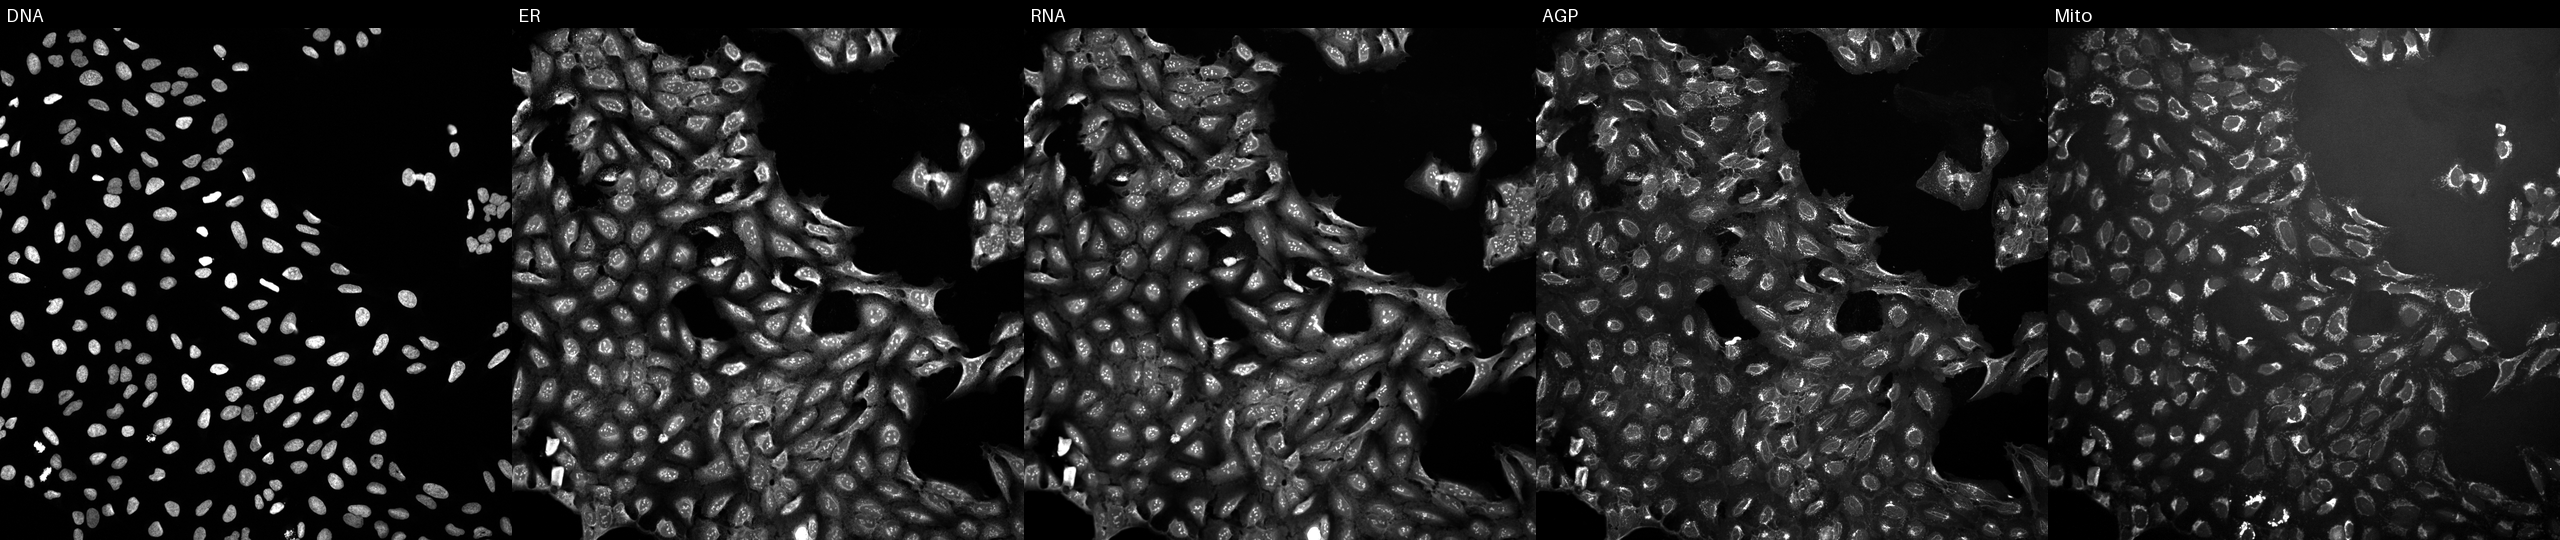
JUMP Cell Painting — TARGET2 plate. U2OS cells perturbed with a small-molecule compound (JUMP id JCP2022_111730). Panels show, left to right, Hoechst 33342, concanavalin A, SYTO 14, phalloidin and WGA, MitoTracker.